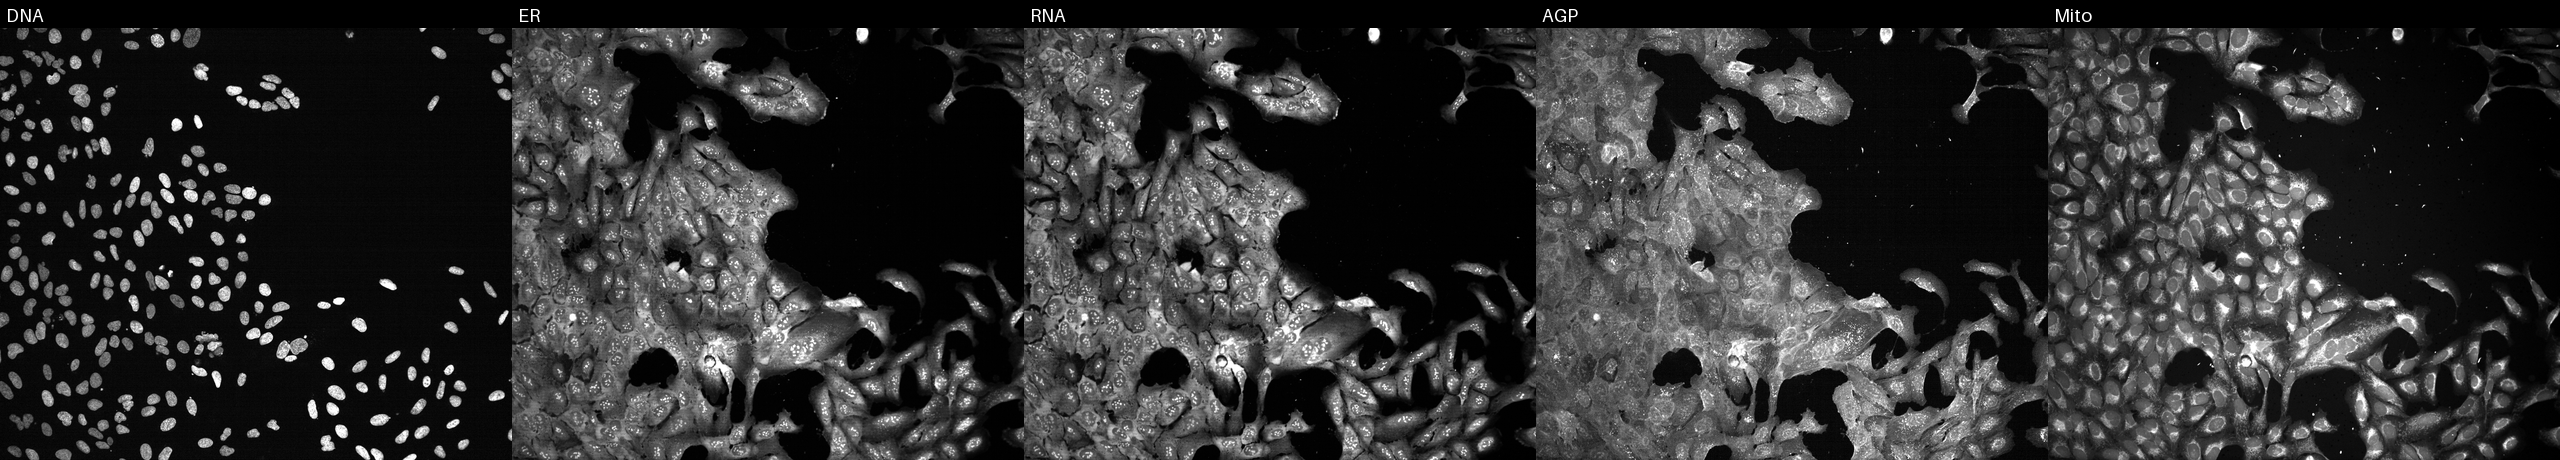
U2OS cells, Cell Painting assay, CRISPR-edited to disrupt ST6GAL2. From left to right: DNA (nuclei); ER (endoplasmic reticulum); RNA (nucleoli and cytoplasmic RNA); AGP (actin cytoskeleton, Golgi, and plasma membrane); Mito (mitochondria). Each panel is percentile-stretched 16-bit fluorescence. Source 13, plate CP-CC9-R5-01, well K04.